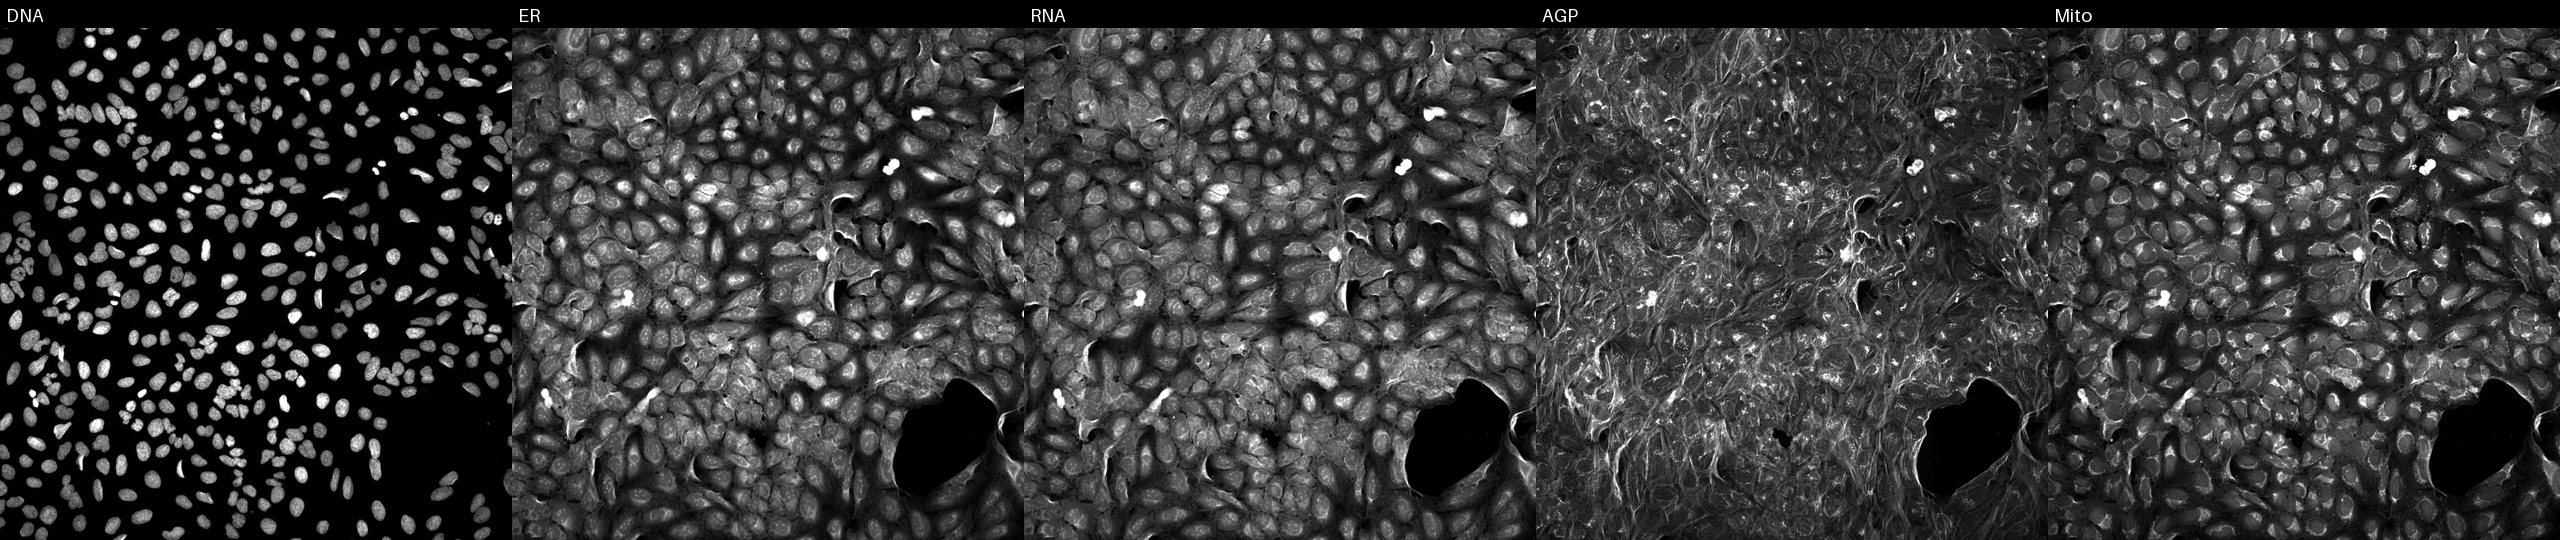
This image strip shows the five Cell Painting channels for a single field of U2OS cells treated with a small-molecule compound (InChIKey ALLOSDADDCJRHQ-UHFFFAOYSA-N) [SMILES: Cc1nnc(Cn2nnc(-c3cccc(C(F)(F)F)c3)n2)n1C1CC1]. The five panels, left to right, show Hoechst 33342, concanavalin A, SYTO 14, phalloidin and WGA, MitoTracker. Source 5, plate APTJUM106, well N08.